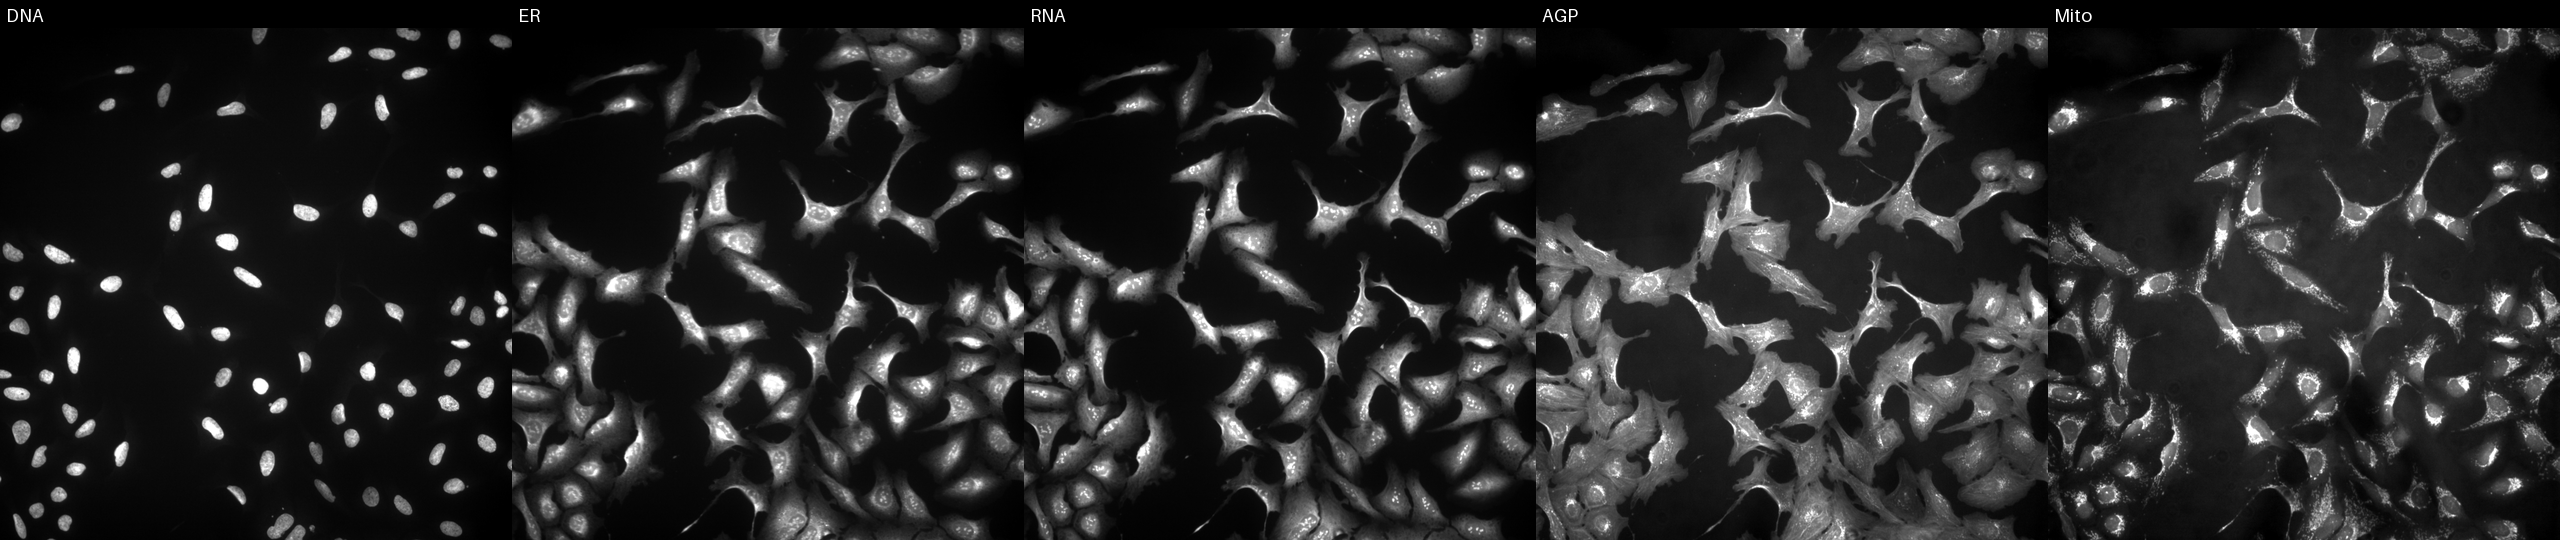
High-content fluorescence microscopy (Cell Painting). Cell line: U2OS. Perturbation: with C9orf43 overexpressed (ORF) (JUMP id JCP2022_904975). Channels (left→right): Hoechst 33342, concanavalin A, SYTO 14, phalloidin and WGA, MitoTracker. Source 4, plate BR00123506, well E05.